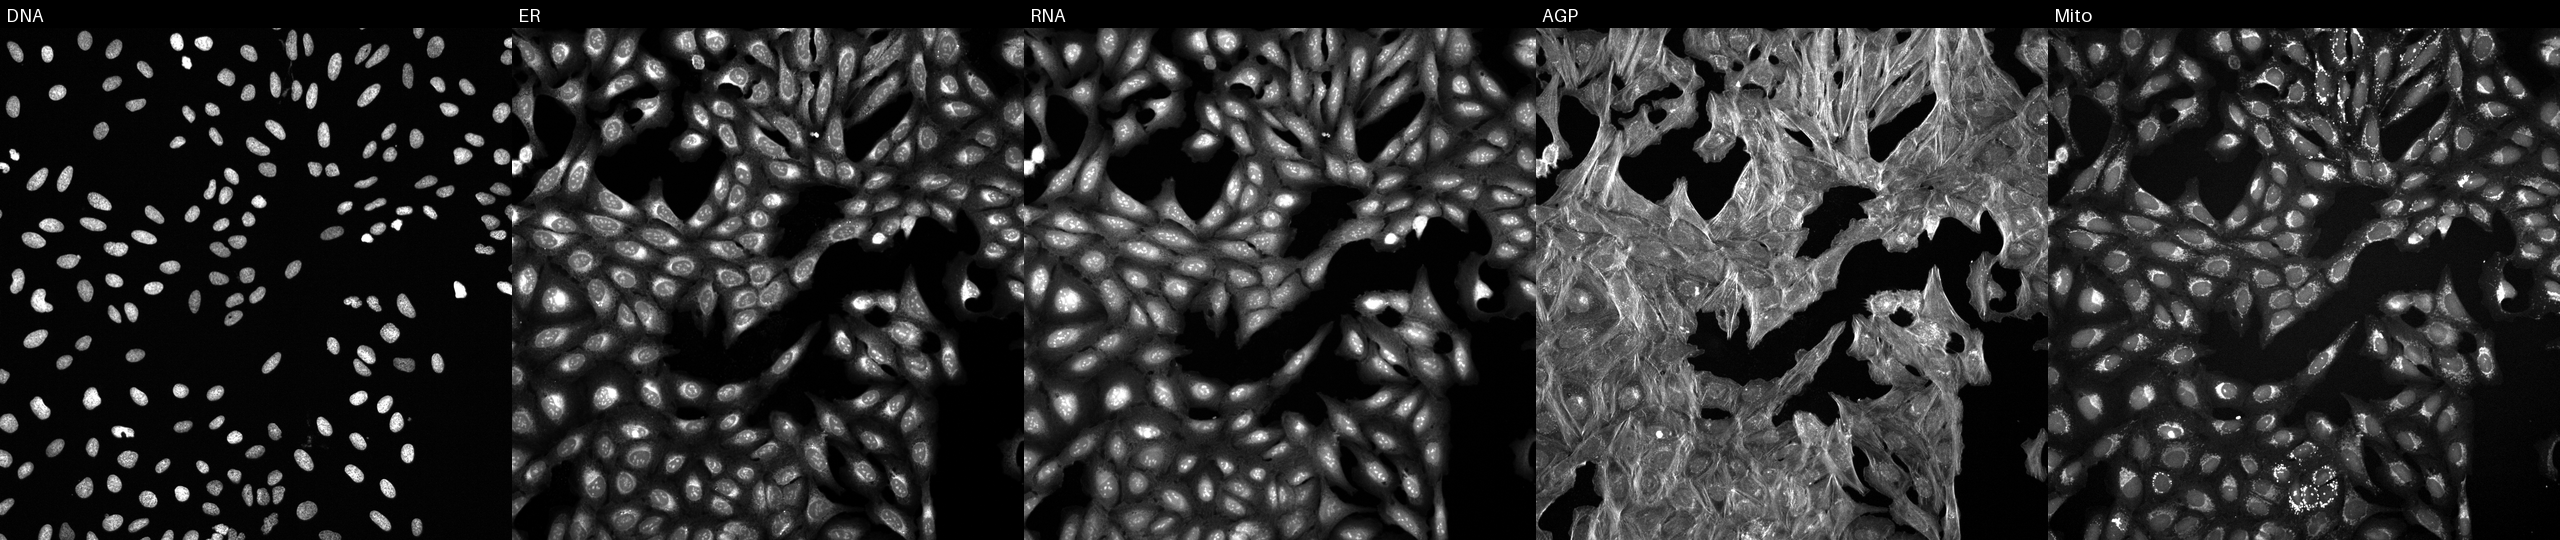
U2OS cells, Cell Painting assay, treated with a small-molecule compound (InChIKey ALBKMJDFBZVHAK-UHFFFAOYSA-N) [SMILES: CCOC(=O)c1ncc2[nH]c3ccc(OCc4ccccc4)cc3c2c1COC]. From left to right: Hoechst 33342, concanavalin A, SYTO 14, phalloidin and WGA, MitoTracker. Each panel is percentile-stretched 16-bit fluorescence.